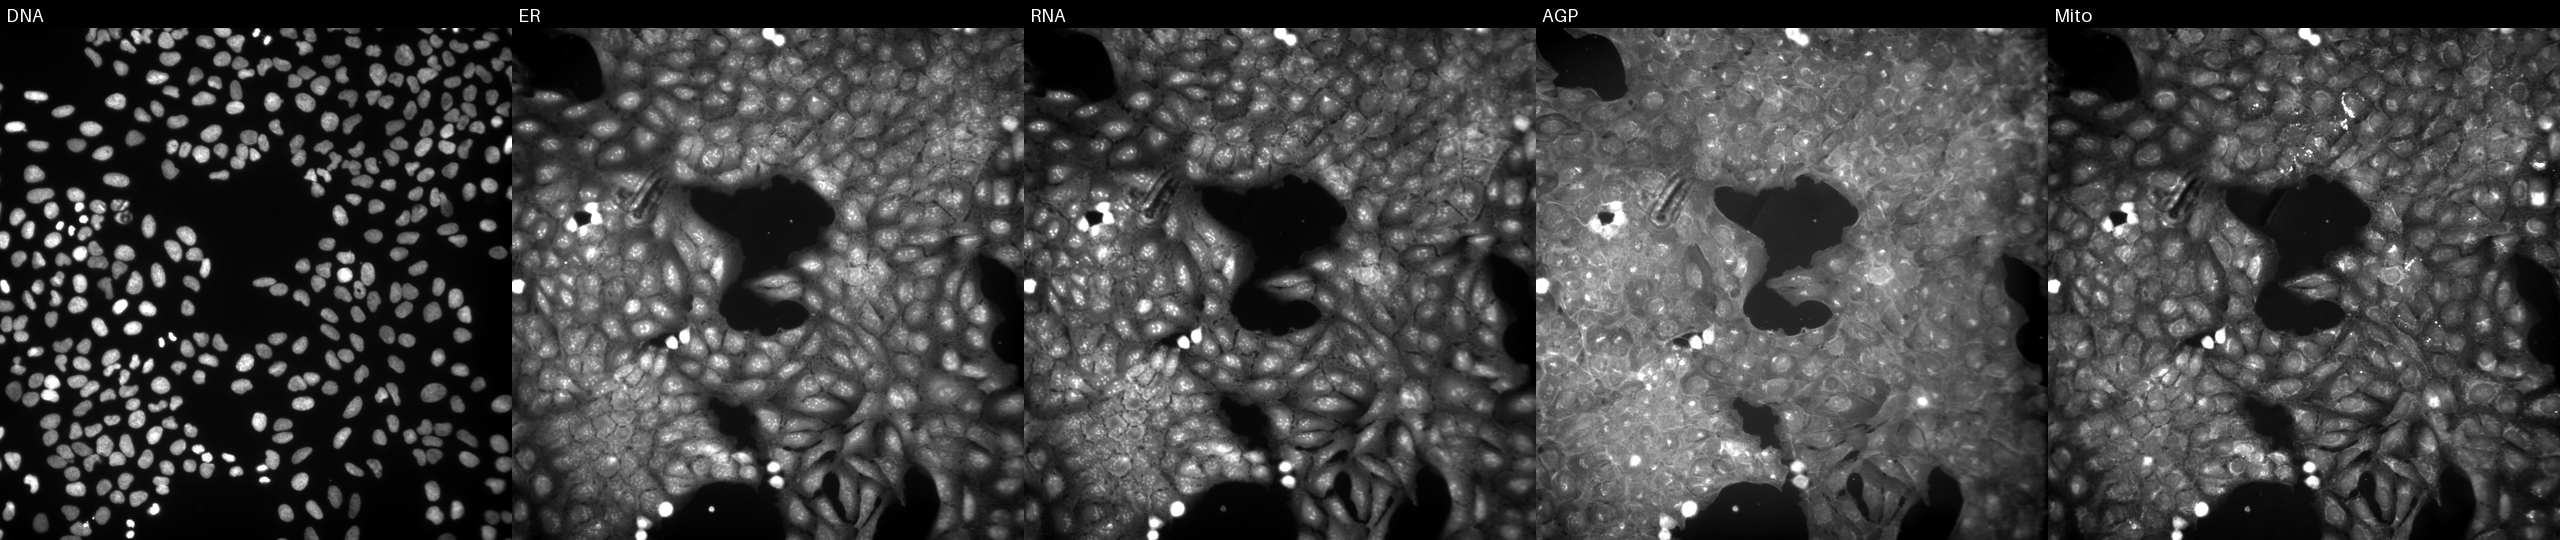
JUMP Cell Painting — COMPOUND plate. U2OS cells exposed to a small-molecule compound. The five panels, left to right, show Hoechst 33342, concanavalin A, SYTO 14, phalloidin and WGA, MitoTracker. Source 9, plate GR00003381, well A42.